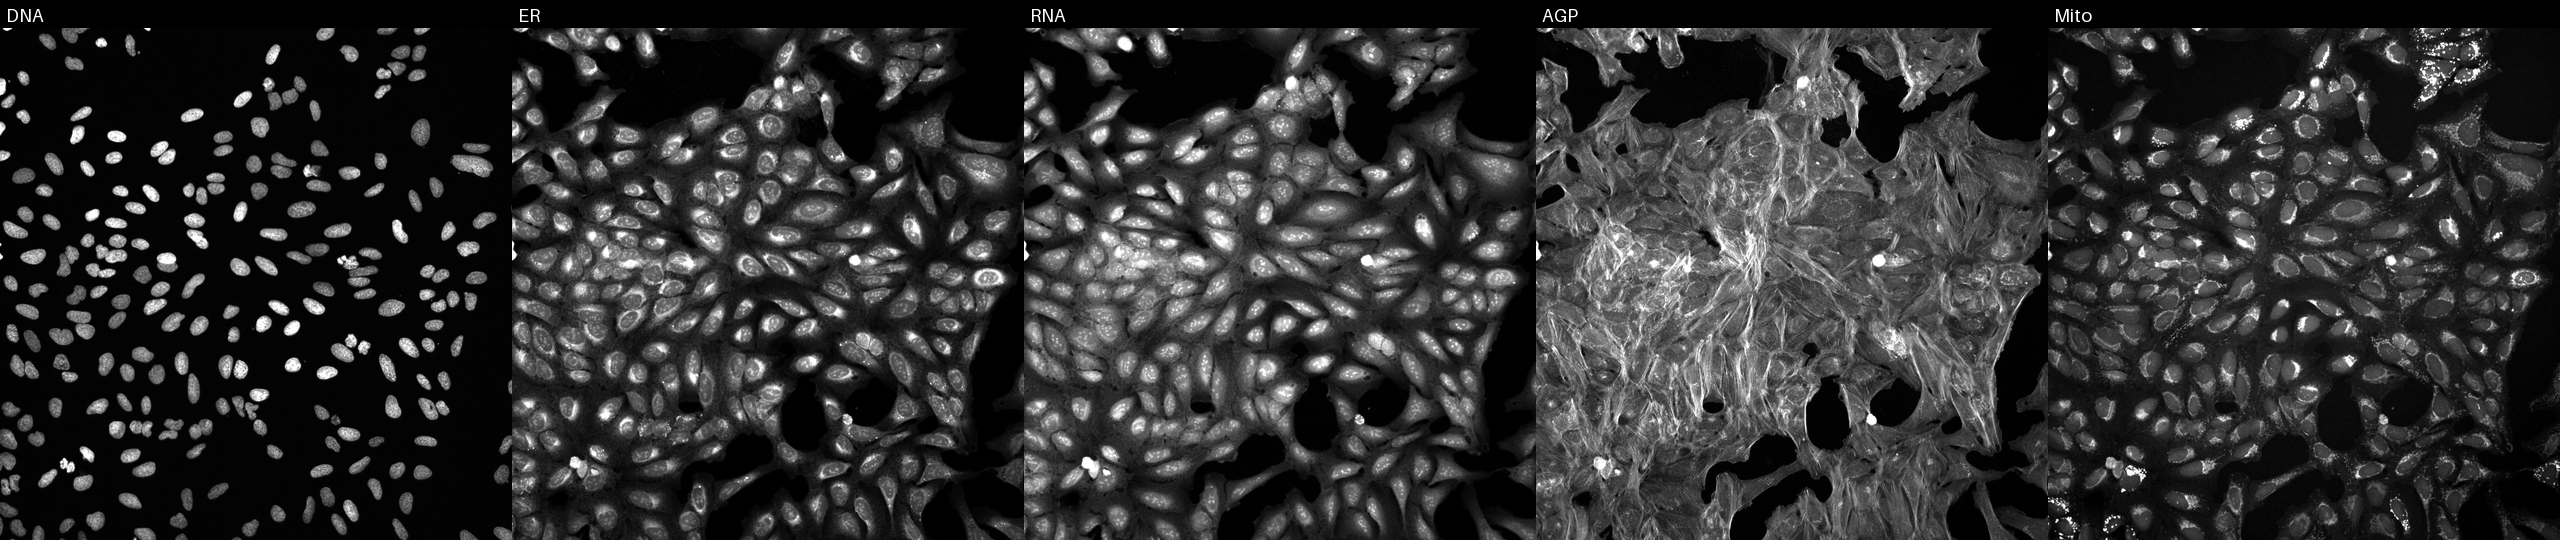
High-content fluorescence microscopy (Cell Painting). Cell line: U2OS. Perturbation: treated with a small-molecule compound (InChIKey KVTONKLLXWWOEL-UHFFFAOYSA-N) (JUMP id JCP2022_047329). From left to right: Hoechst 33342, concanavalin A, SYTO 14, phalloidin and WGA, MitoTracker.